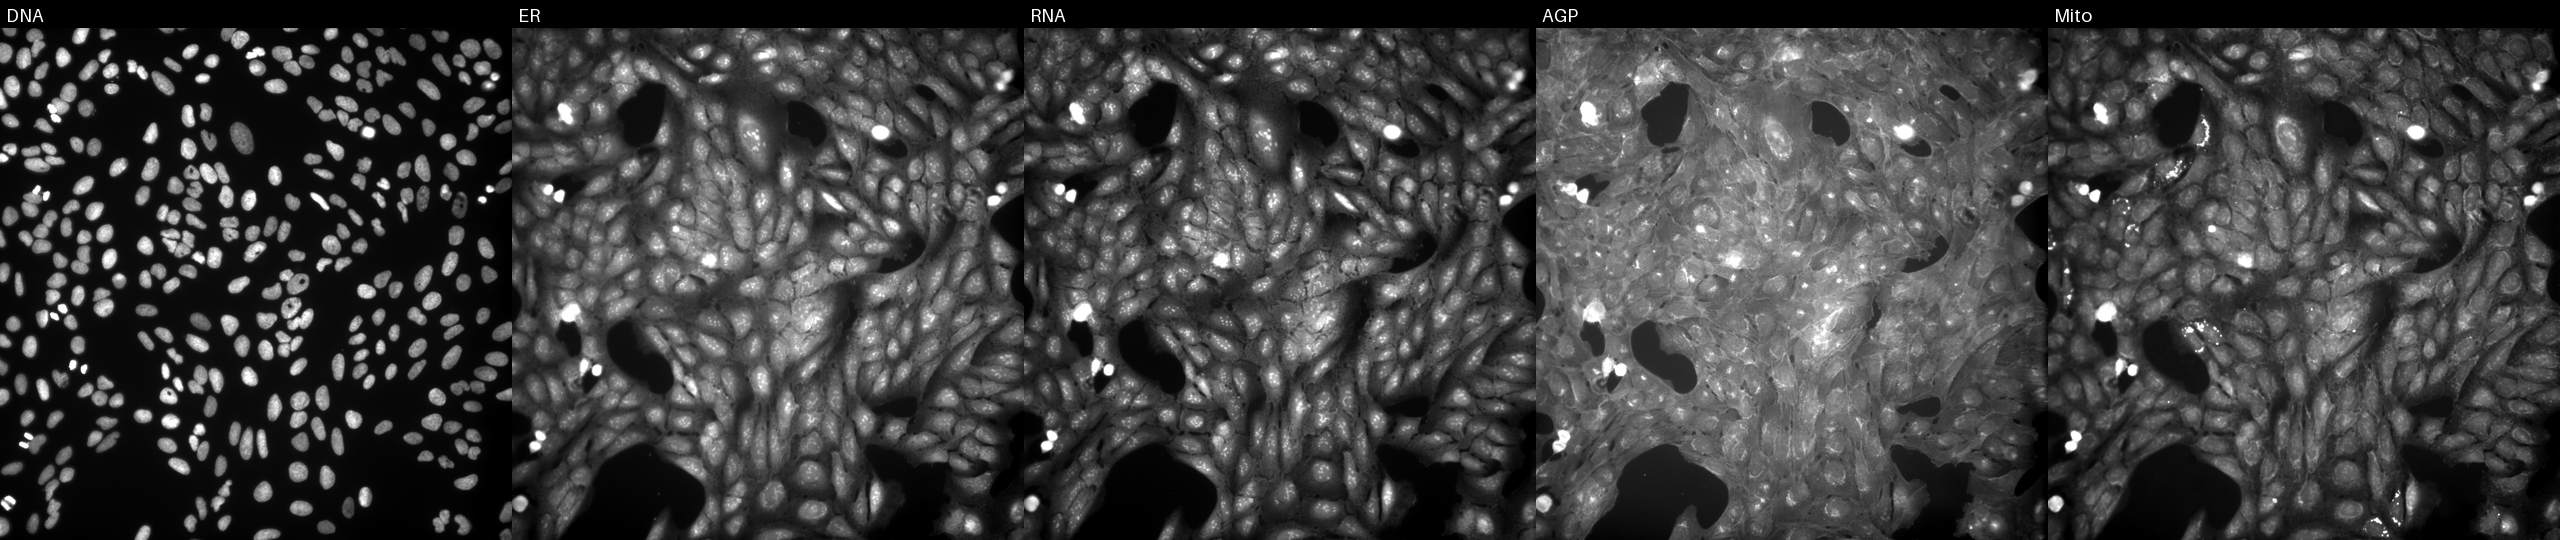
U2OS cells, Cell Painting assay, exposed to the positive-control compound dexamethasone (JUMP id JCP2022_025848). The five panels, left to right, show Hoechst 33342, concanavalin A, SYTO 14, phalloidin and WGA, MitoTracker. Each panel is percentile-stretched 16-bit fluorescence. Source 9, plate GR00003381, well C48.